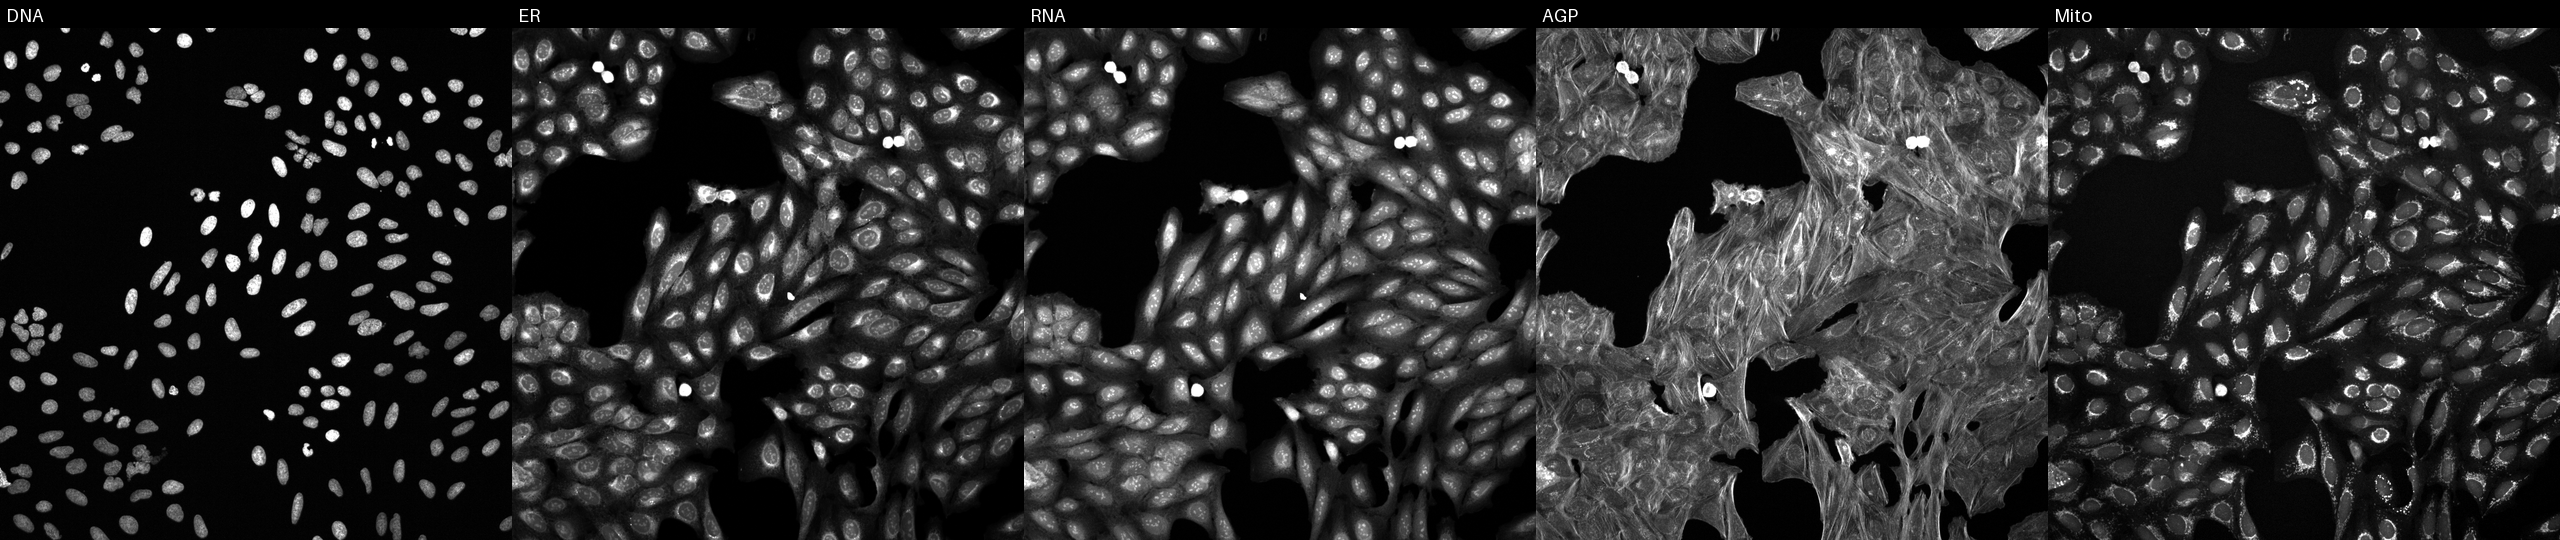
JUMP Cell Painting — TARGET2 plate. U2OS cells exposed to a small-molecule compound (InChIKey TYNLGDBUJLVSMA-UHFFFAOYSA-N) (JUMP id JCP2022_087562). Channels (left→right): Hoechst 33342, concanavalin A, SYTO 14, phalloidin and WGA, MitoTracker.